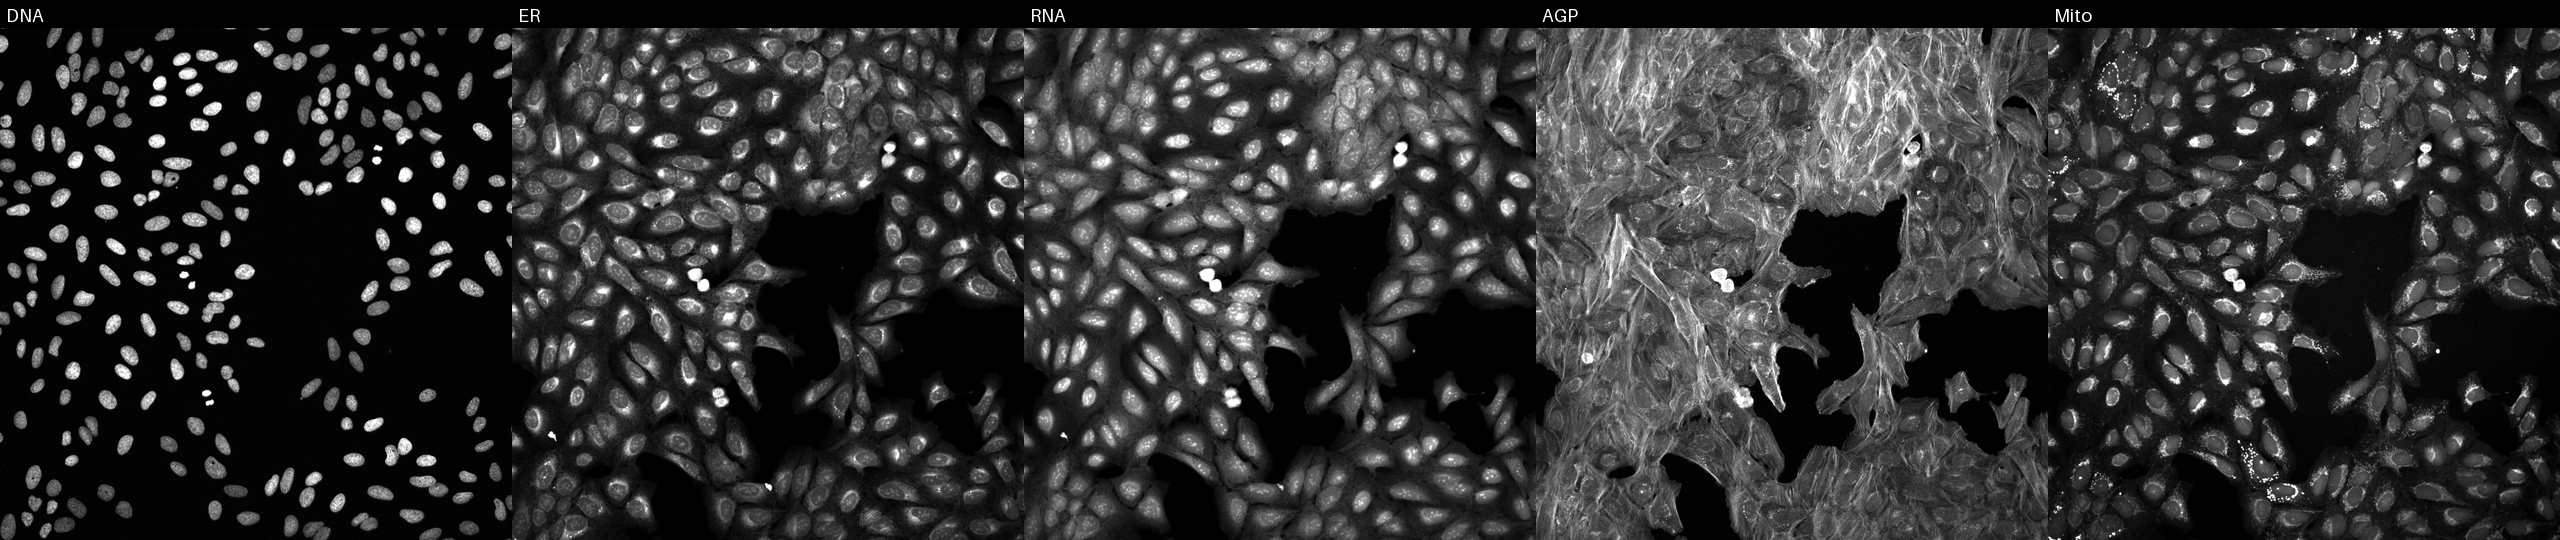
High-content fluorescence microscopy (Cell Painting). Cell line: U2OS. Perturbation: exposed to a small-molecule compound (InChIKey MXJWRABVEGLYDG-UHFFFAOYSA-N) (JUMP id JCP2022_057163). The five panels, left to right, show DNA (nuclei); ER (endoplasmic reticulum); RNA (nucleoli and cytoplasmic RNA); AGP (actin cytoskeleton, Golgi, and plasma membrane); Mito (mitochondria). Source 6, plate 110000294901, well I21.